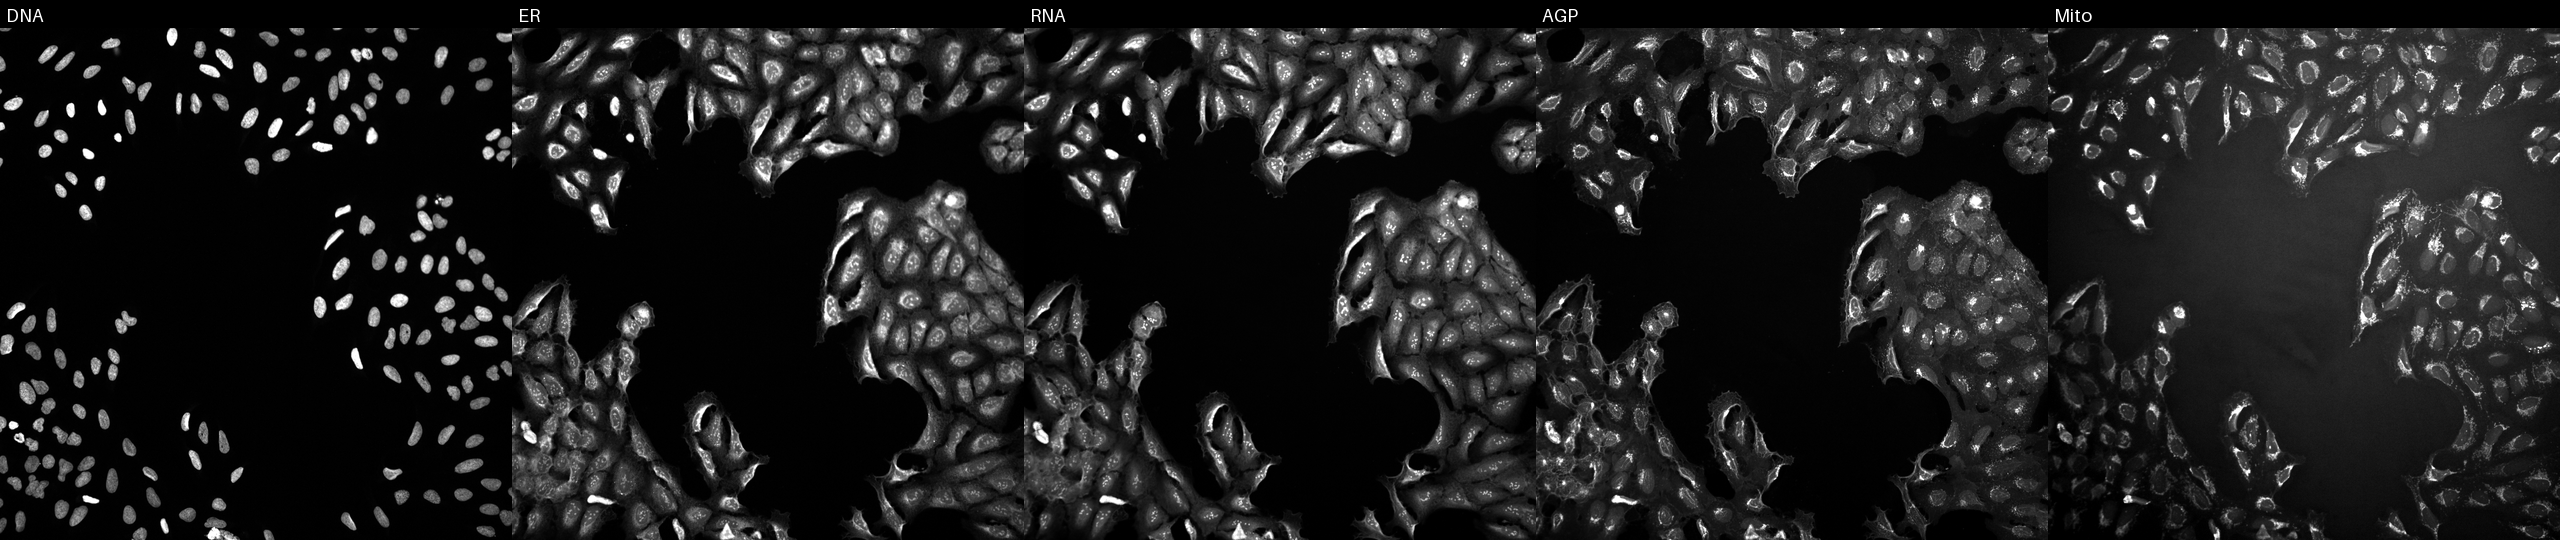
U2OS cells, Cell Painting assay, exposed to DMSO alone as a negative control. Channels (left→right): Hoechst 33342, concanavalin A, SYTO 14, phalloidin and WGA, MitoTracker. Each panel is percentile-stretched 16-bit fluorescence.